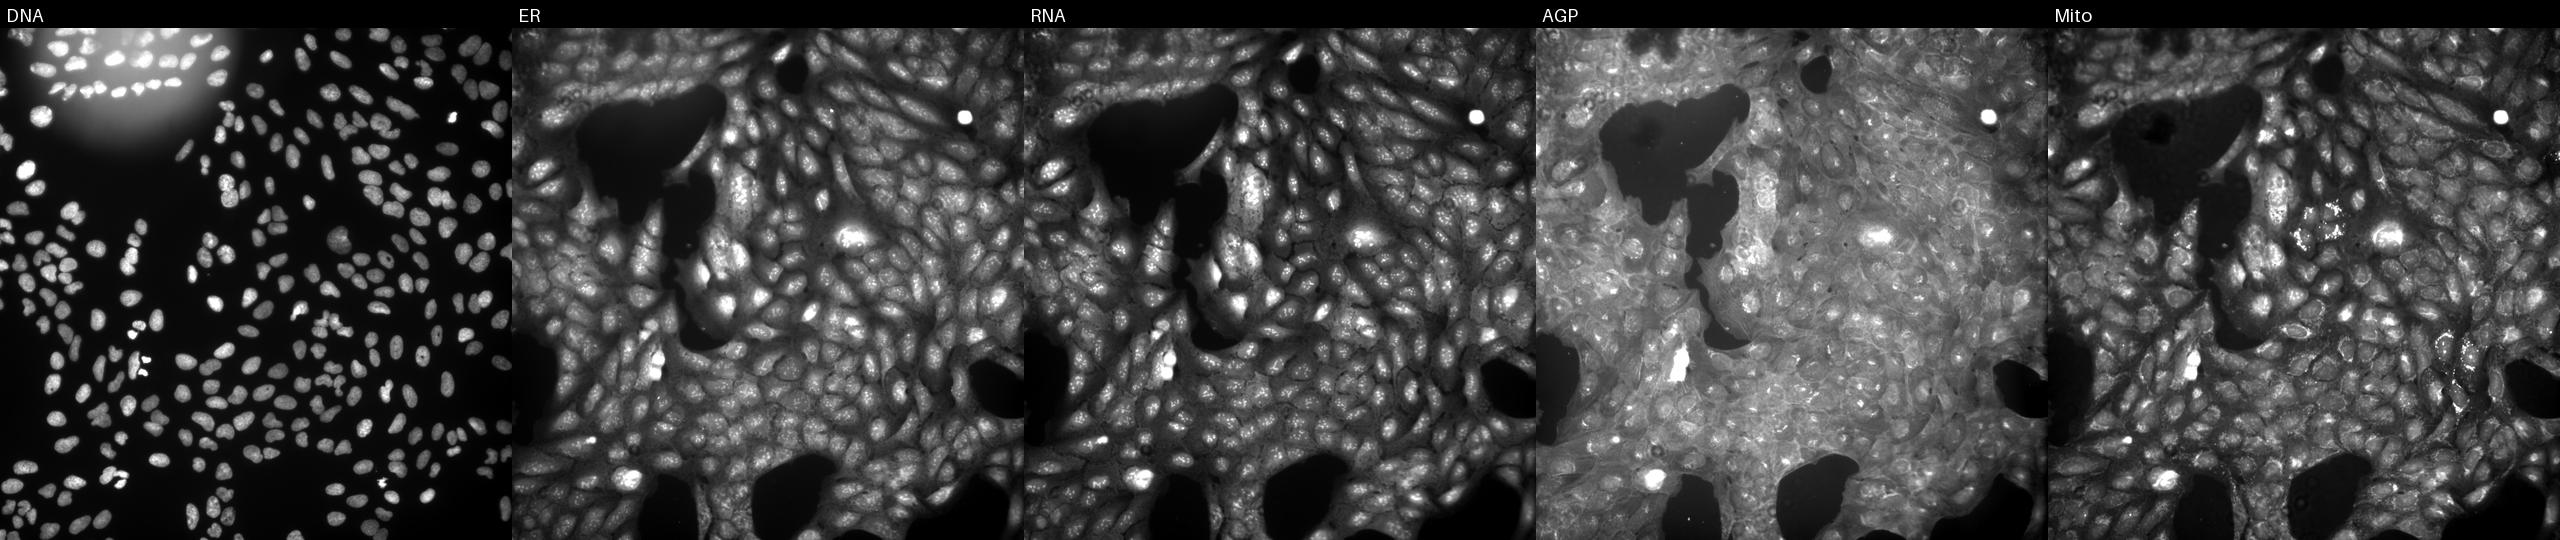
JUMP Cell Painting — COMPOUND plate. U2OS cells perturbed with a small-molecule compound. Channels (left→right): Hoechst 33342, concanavalin A, SYTO 14, phalloidin and WGA, MitoTracker.